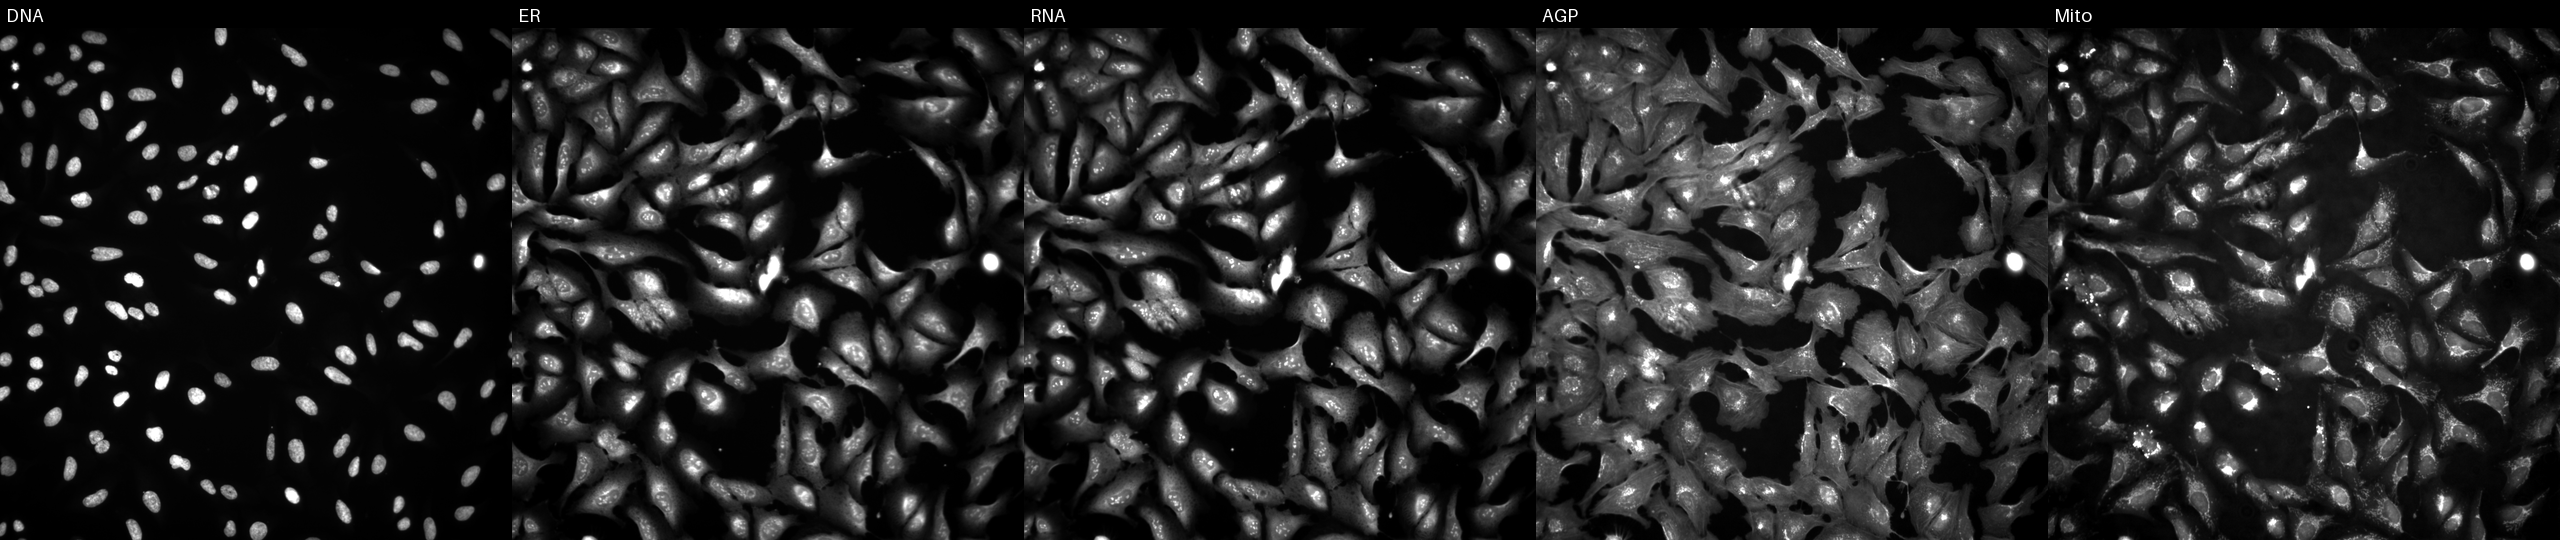
This image strip shows the five Cell Painting channels for a single field of U2OS cells with MAPKAPK2 overexpressed (ORF) (JUMP id JCP2022_913955). Channels (left→right): DNA, ER, RNA, AGP, and Mito.